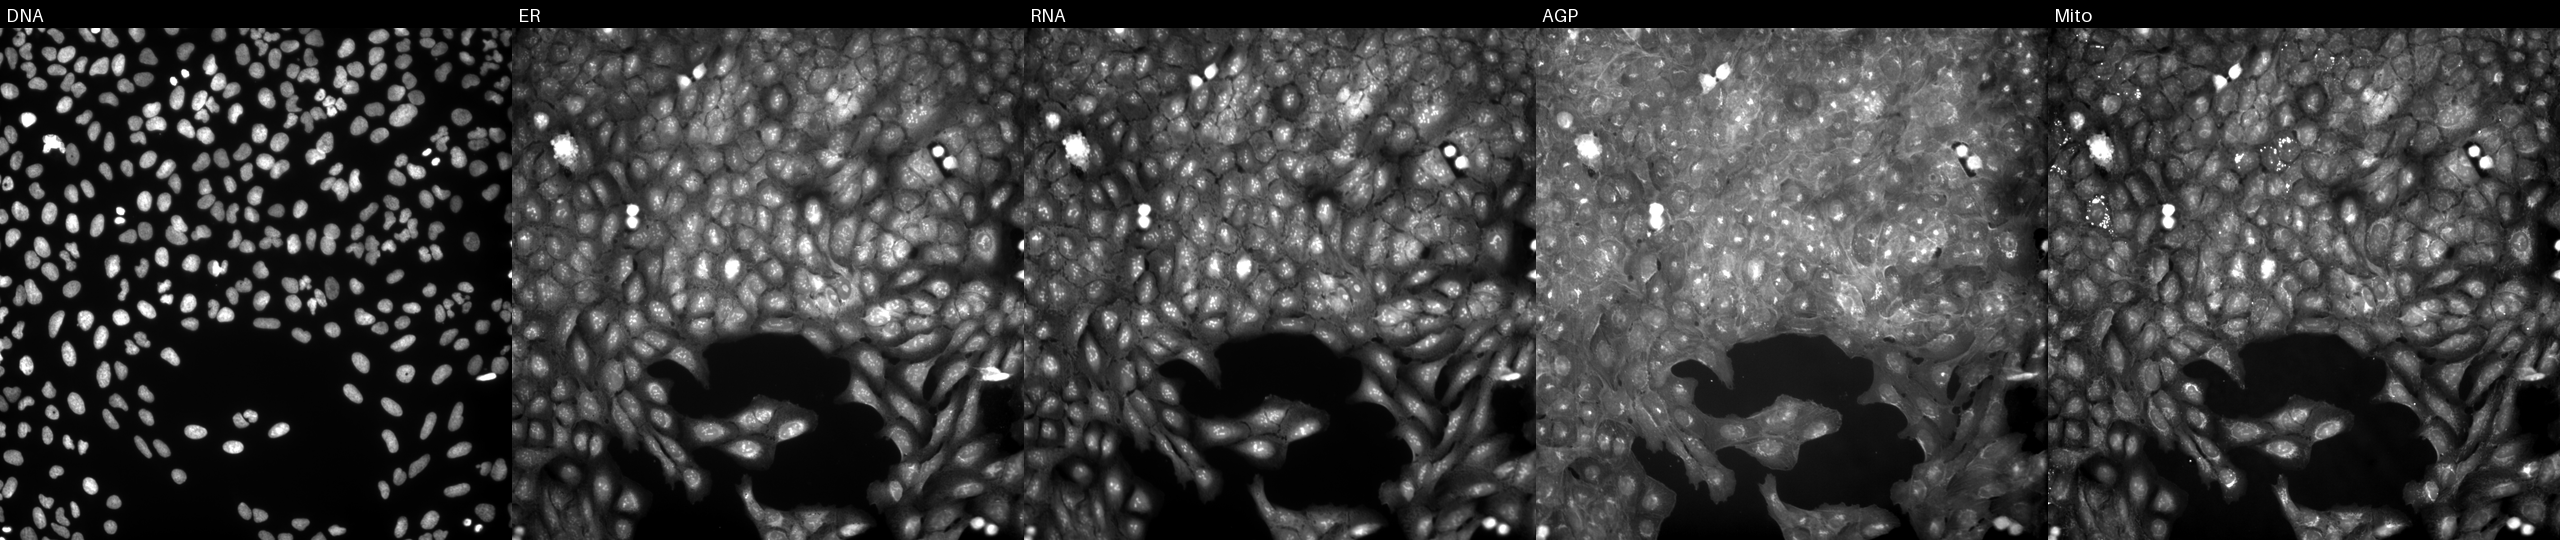
Panels show, left to right, Hoechst 33342, concanavalin A, SYTO 14, phalloidin and WGA, MitoTracker. U2OS osteosarcoma cells perturbed with a small-molecule compound (JUMP id JCP2022_050812). Cell Painting assay, JUMP-CP dataset. Source 9, plate GR00003381, well R32.